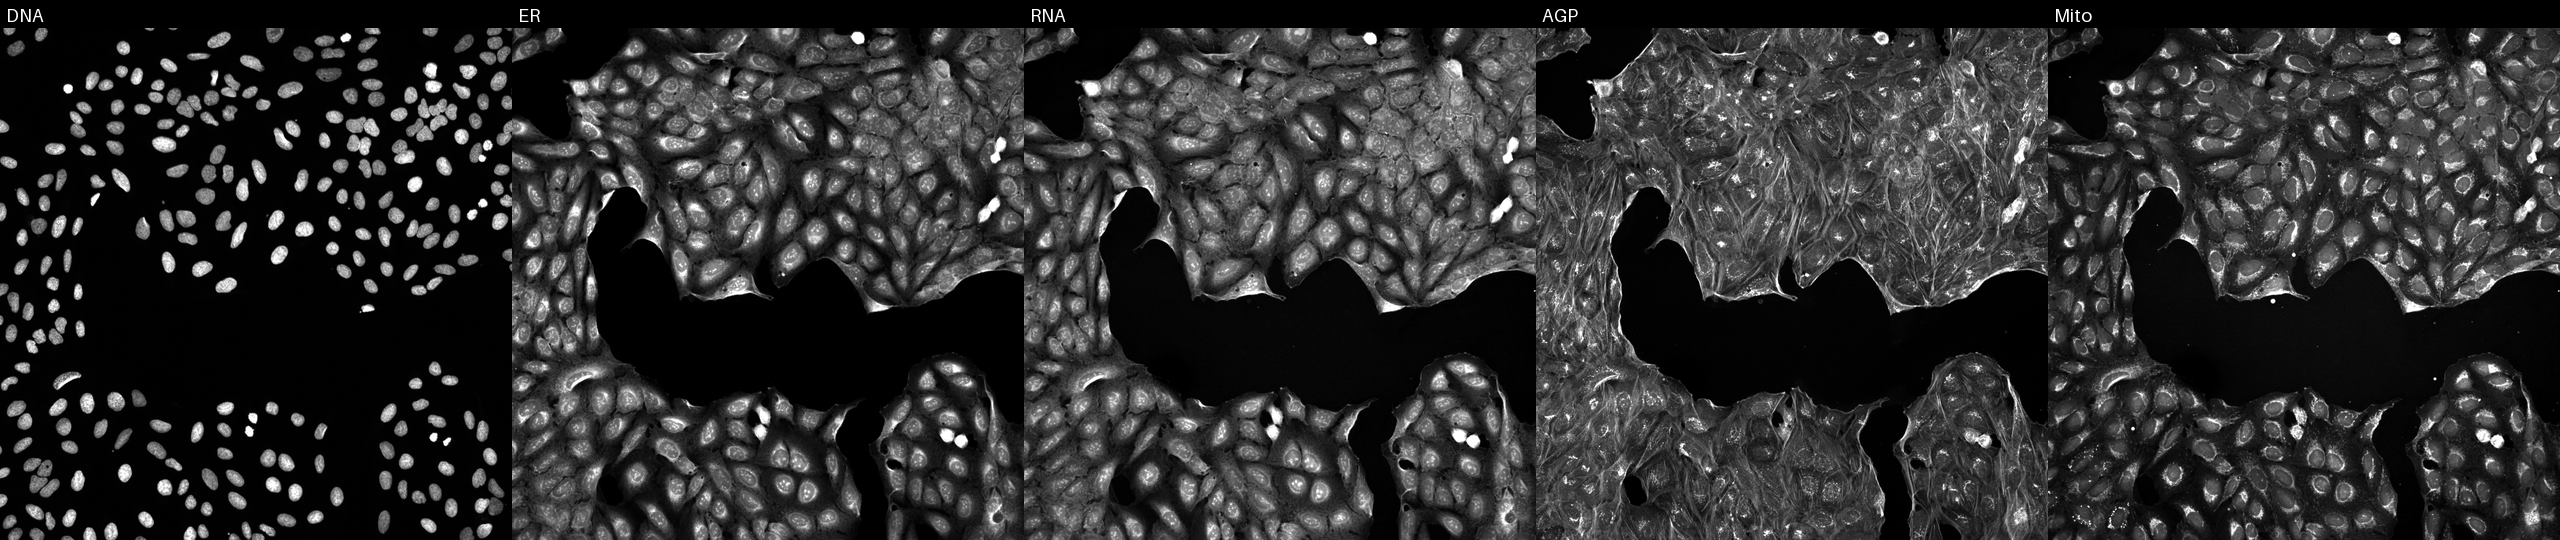
Channels (left→right): Hoechst 33342, concanavalin A, SYTO 14, phalloidin and WGA, MitoTracker. U2OS osteosarcoma cells exposed to DMSO alone as a negative control (JUMP id JCP2022_033924). Cell Painting assay, JUMP-CP dataset.